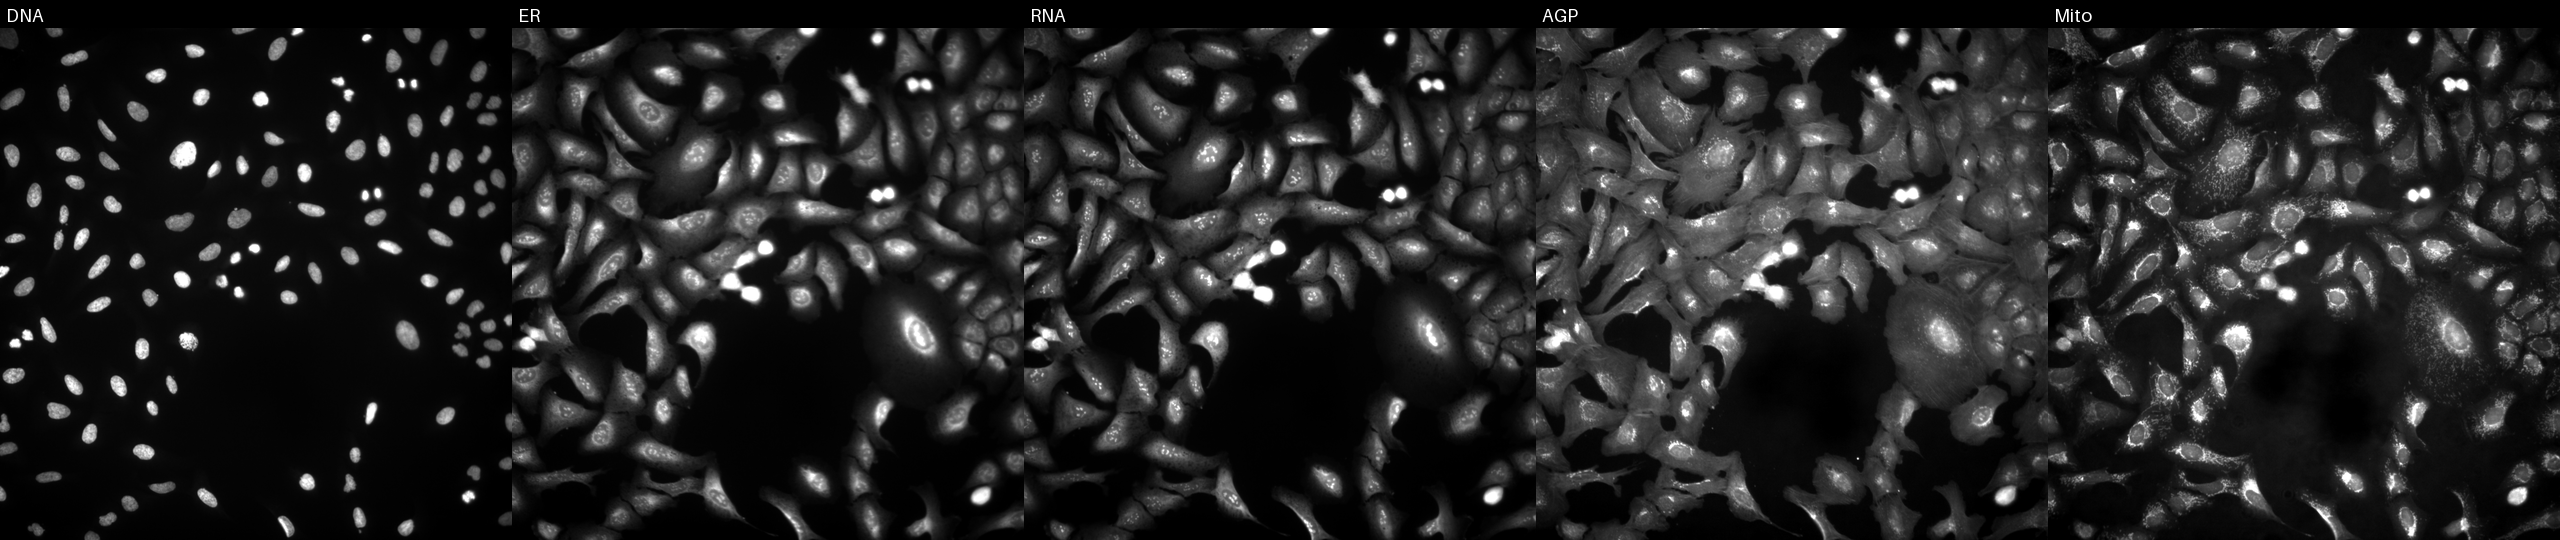
JUMP Cell Painting — ORF plate. U2OS cells with UTP14C overexpressed (ORF). Panels show, left to right, DNA, ER, RNA, AGP, and Mito. Source 4, plate BR00124790, well G16.